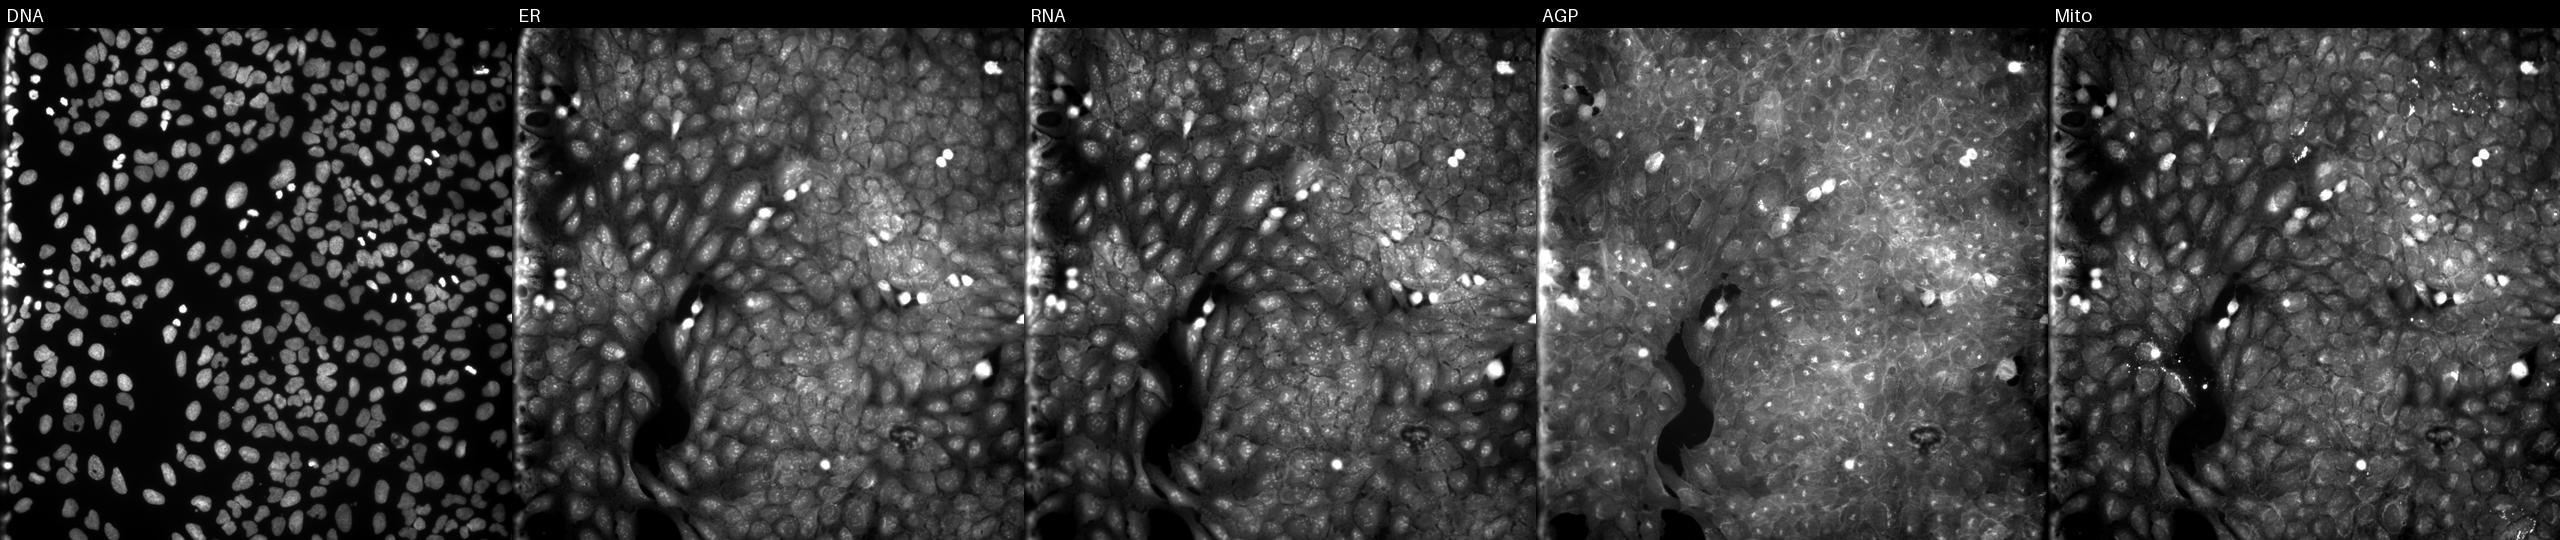
JUMP Cell Painting — COMPOUND plate. U2OS cells treated with a small-molecule compound (InChIKey CXSQPXQHUQKWPJ-UHFFFAOYSA-N) (JUMP id JCP2022_014104). Panels show, left to right, DNA, ER, RNA, AGP, and Mito.